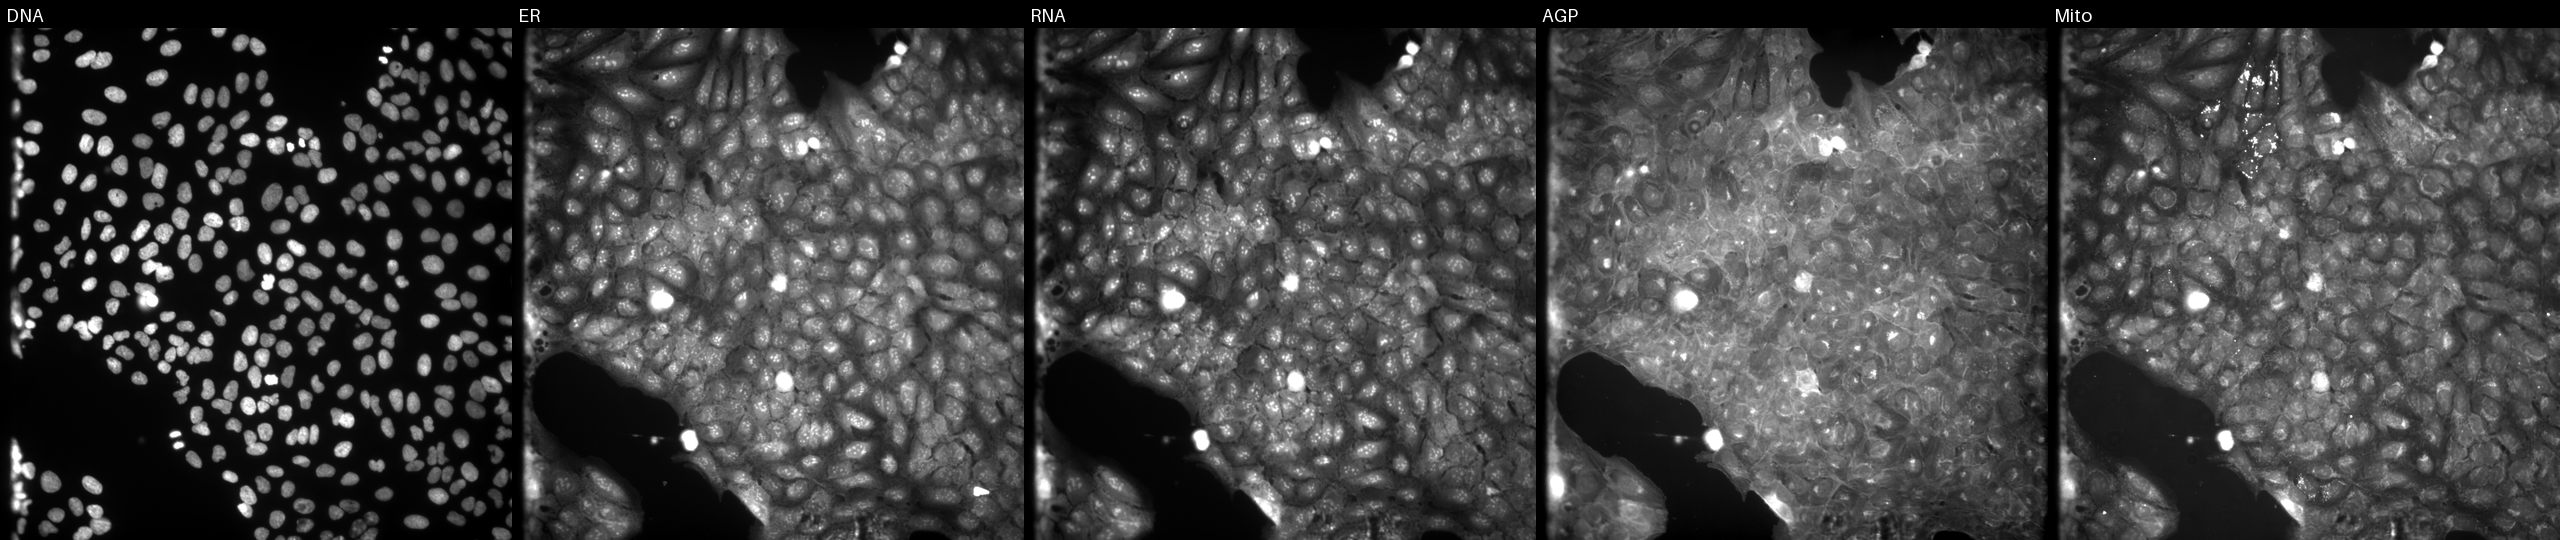
High-content fluorescence microscopy (Cell Painting). Cell line: U2OS. Perturbation: perturbed with a small-molecule compound (InChIKey RPQQSWRWBLHKJP-UHFFFAOYSA-N) (JUMP id JCP2022_079917). The five panels, left to right, show DNA (nuclei); ER (endoplasmic reticulum); RNA (nucleoli and cytoplasmic RNA); AGP (actin cytoskeleton, Golgi, and plasma membrane); Mito (mitochondria).